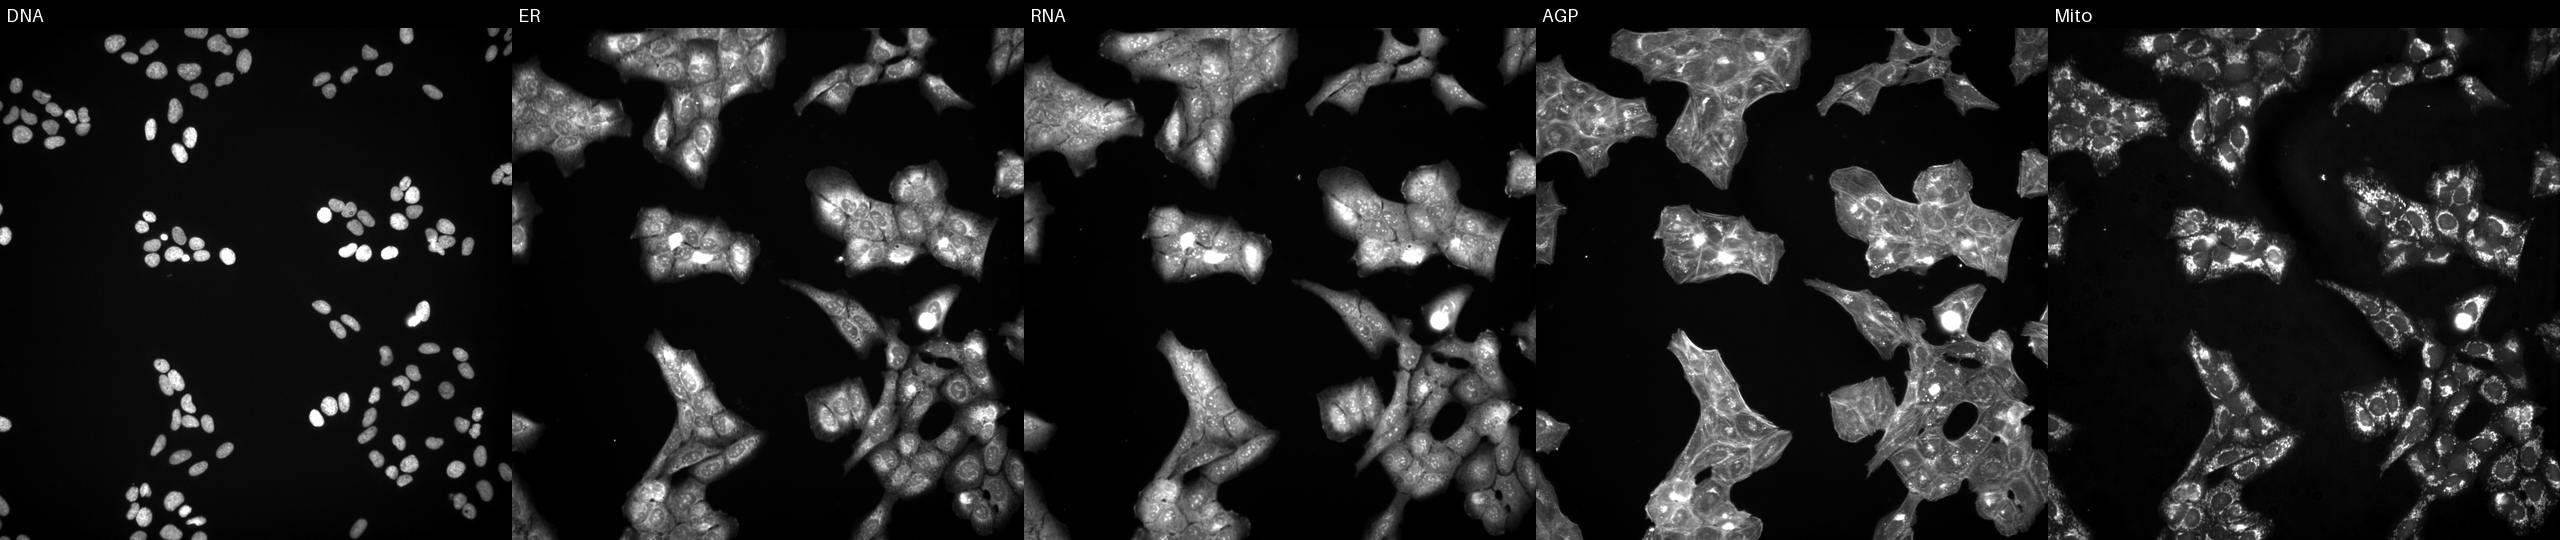
This image strip shows the five Cell Painting channels for a single field of U2OS cells treated with a small-molecule compound (InChIKey XXJWYDDUDKYVKI-UHFFFAOYSA-N) [SMILES: COc1cc2c(Oc3ccc4[nH]c(C)cc4c3F)ncnc2cc1OCCCN1CCCC1]. From left to right: Hoechst 33342, concanavalin A, SYTO 14, phalloidin and WGA, MitoTracker. Source 3, plate JCPQC053, well M20.